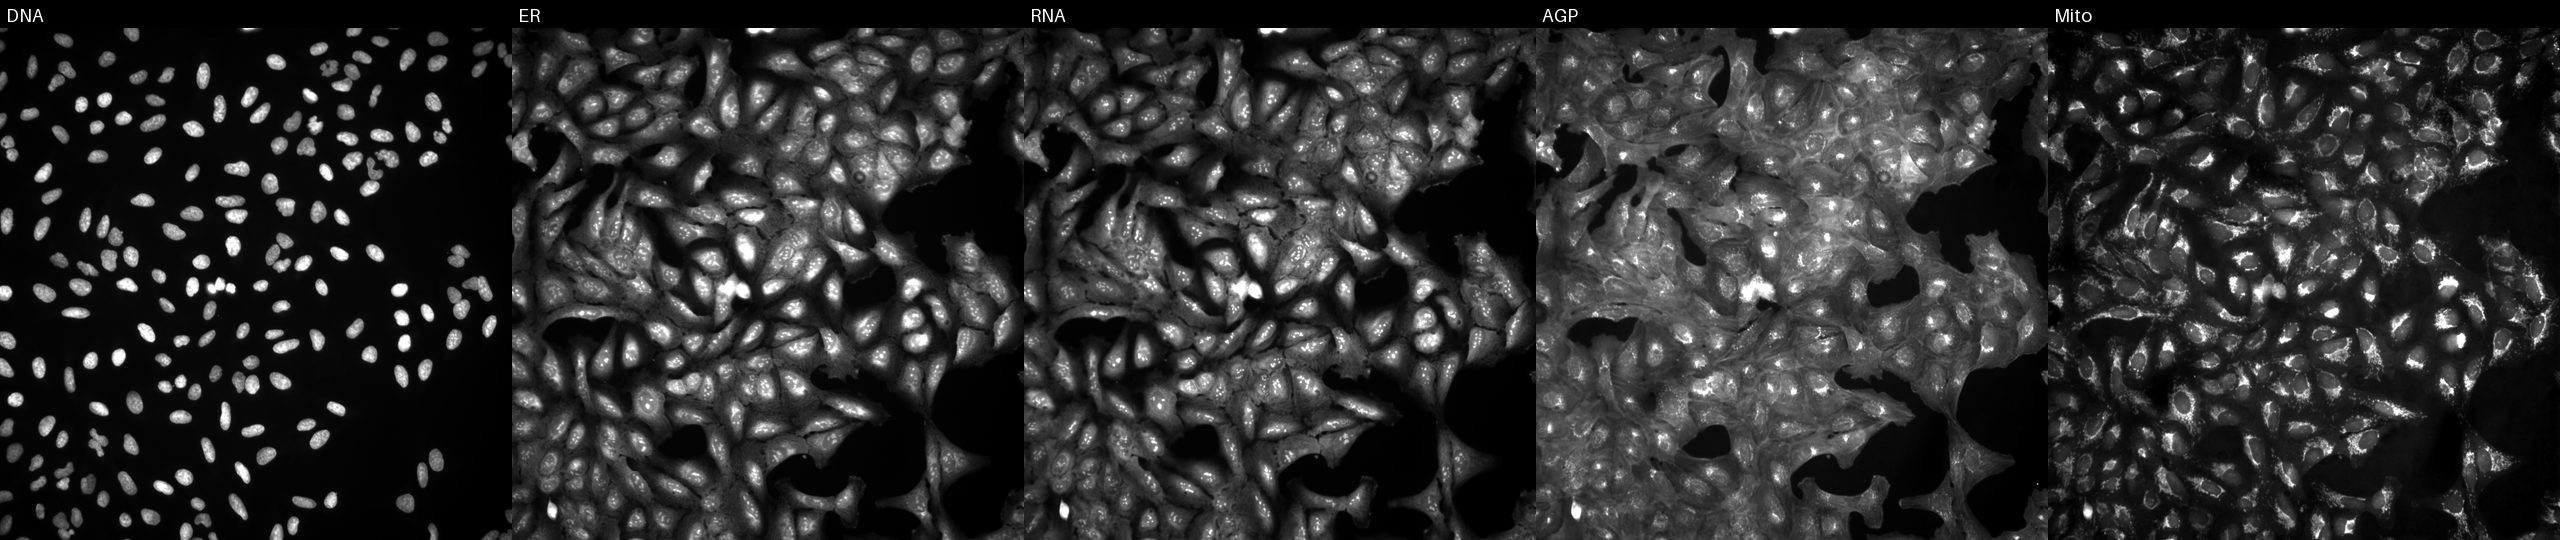
From left to right: DNA, ER, RNA, AGP, and Mito. U2OS osteosarcoma cells in an empty control well (no perturbation) (JUMP id JCP2022_999999). Cell Painting assay, JUMP-CP dataset. Source 4, plate BR00123946, well E13.